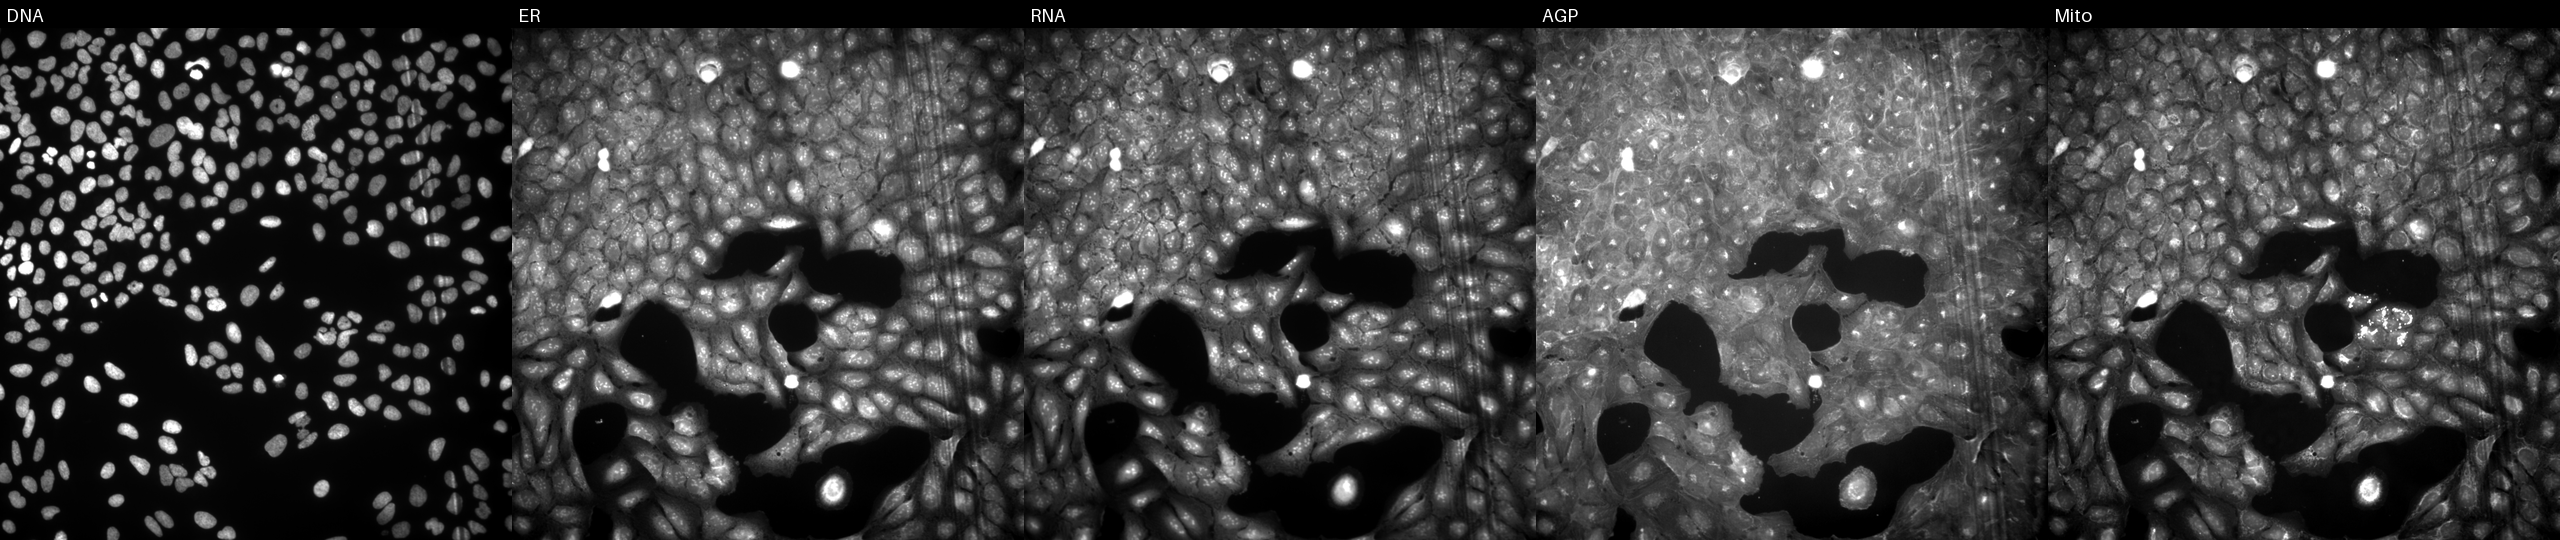
High-content fluorescence microscopy (Cell Painting). Cell line: U2OS. Perturbation: exposed to a small-molecule compound (InChIKey FSVQQIUGEQJKGY-UHFFFAOYSA-N). The five panels, left to right, show DNA (nuclei); ER (endoplasmic reticulum); RNA (nucleoli and cytoplasmic RNA); AGP (actin cytoskeleton, Golgi, and plasma membrane); Mito (mitochondria). Source 9, plate GR00003381, well Q32.